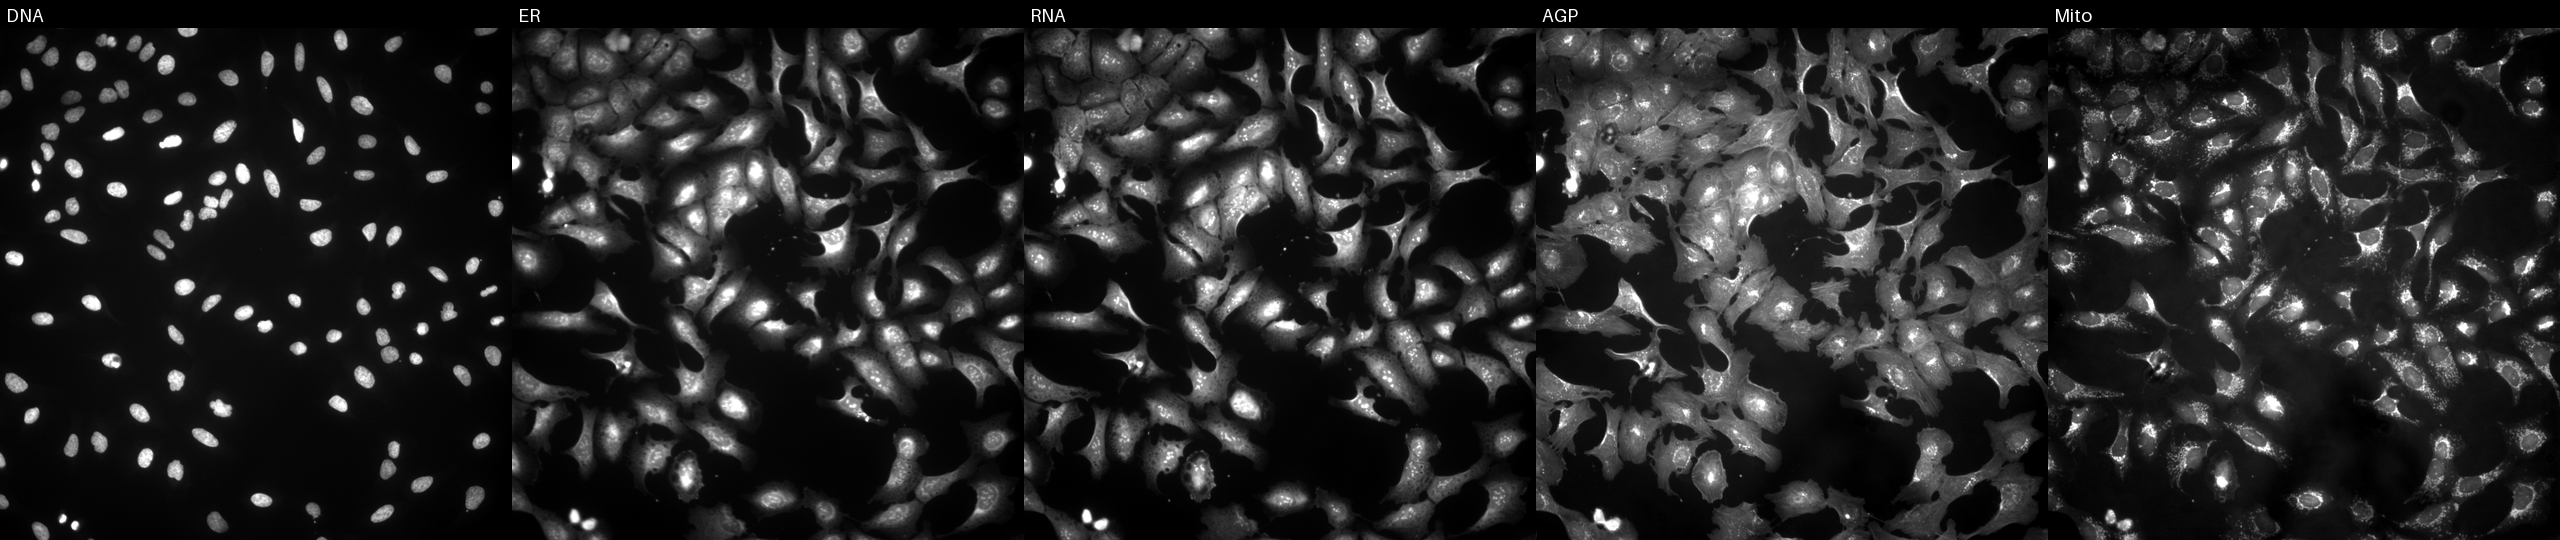
Channels (left→right): DNA (nuclei); ER (endoplasmic reticulum); RNA (nucleoli and cytoplasmic RNA); AGP (actin cytoskeleton, Golgi, and plasma membrane); Mito (mitochondria). U2OS osteosarcoma cells with MUS81 overexpressed (ORF). Cell Painting assay, JUMP-CP dataset.